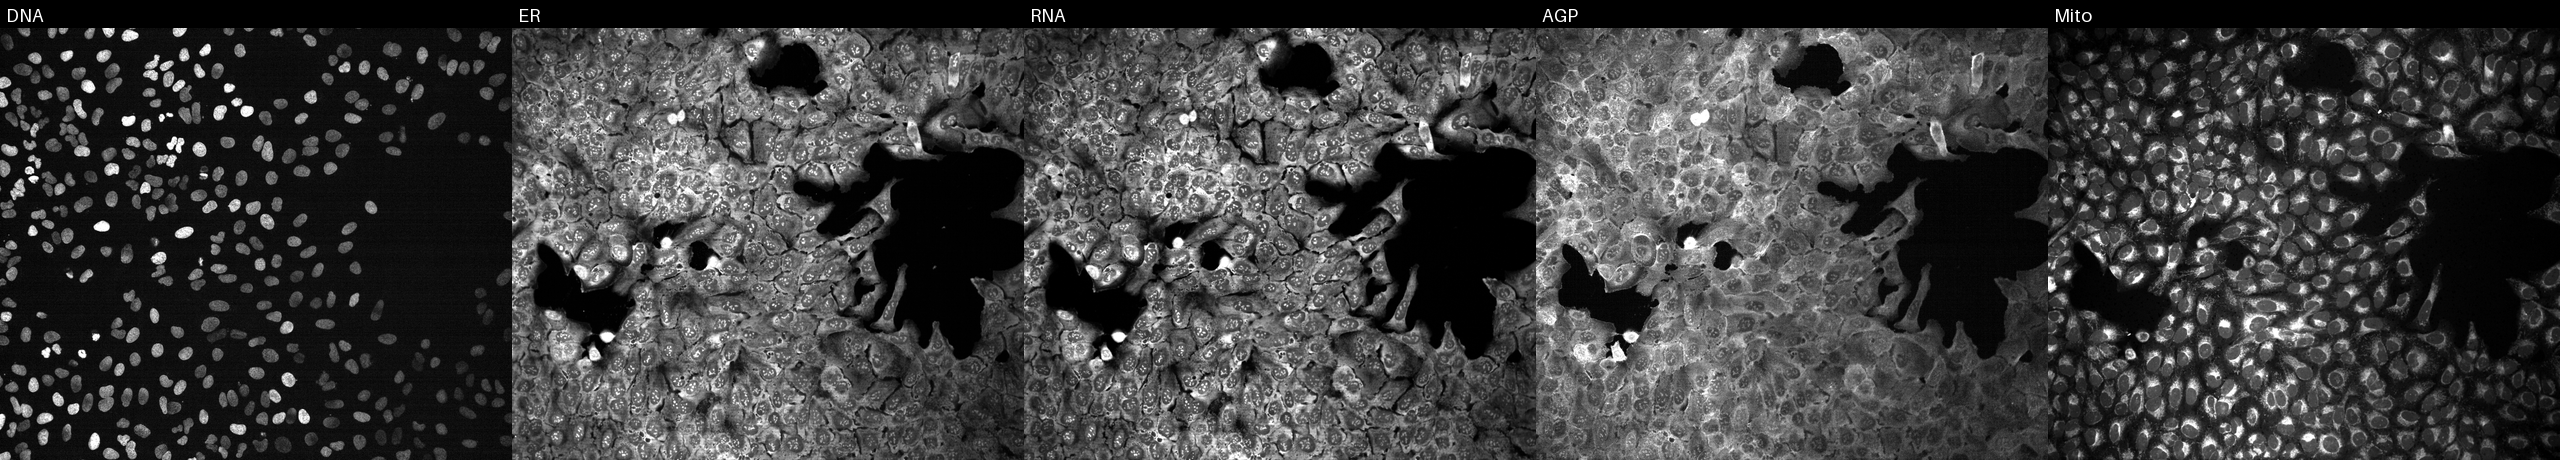
Five-channel Cell Painting image of U2OS cells following CRISPR knockout of PPIF (JUMP id JCP2022_805414). The five panels, left to right, show DNA, ER, RNA, AGP, and Mito.